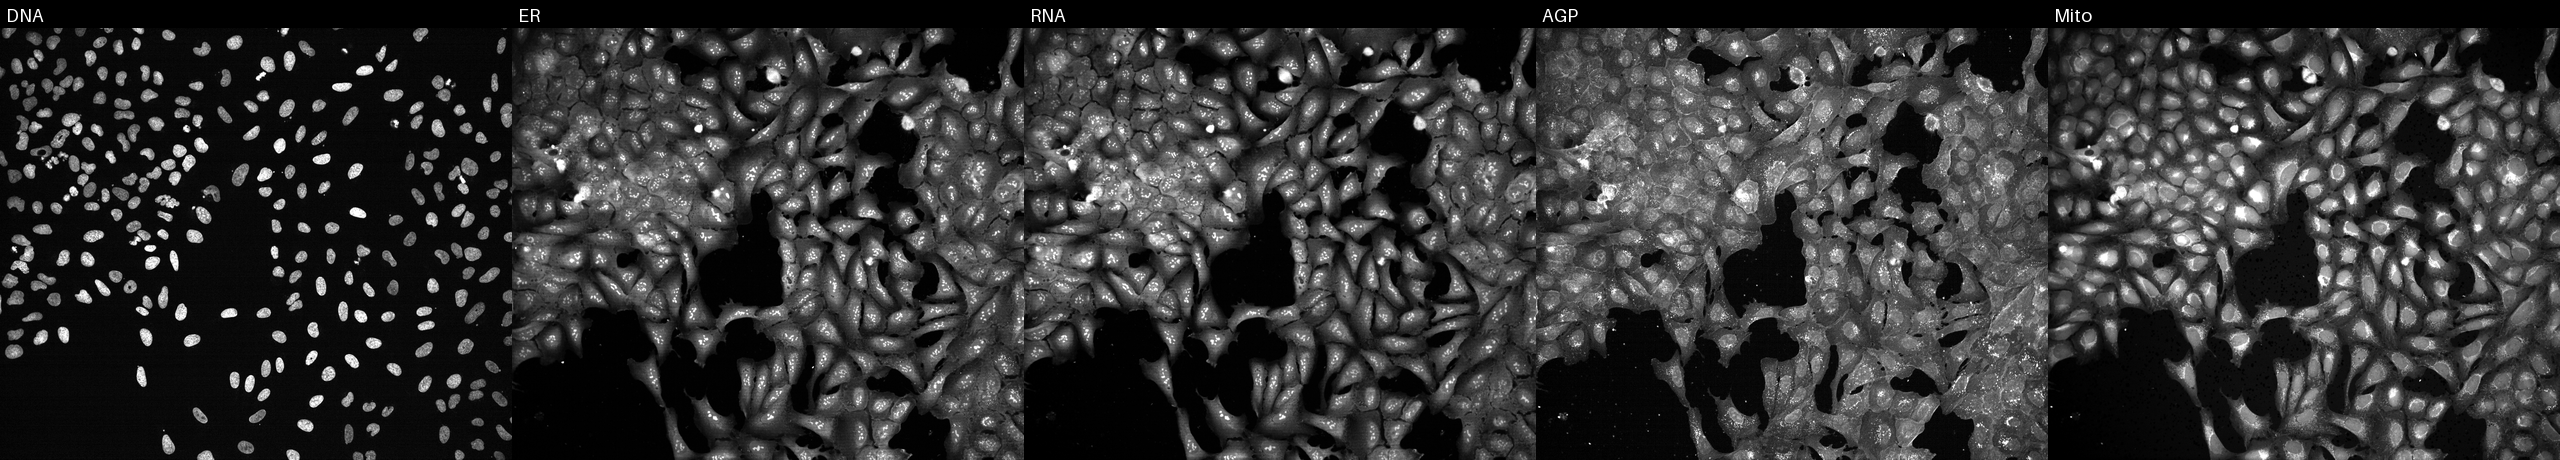
U2OS cells, Cell Painting assay, with ALDH3B1 knocked out by CRISPR. Panels show, left to right, DNA (nuclei); ER (endoplasmic reticulum); RNA (nucleoli and cytoplasmic RNA); AGP (actin cytoskeleton, Golgi, and plasma membrane); Mito (mitochondria). Each panel is percentile-stretched 16-bit fluorescence.